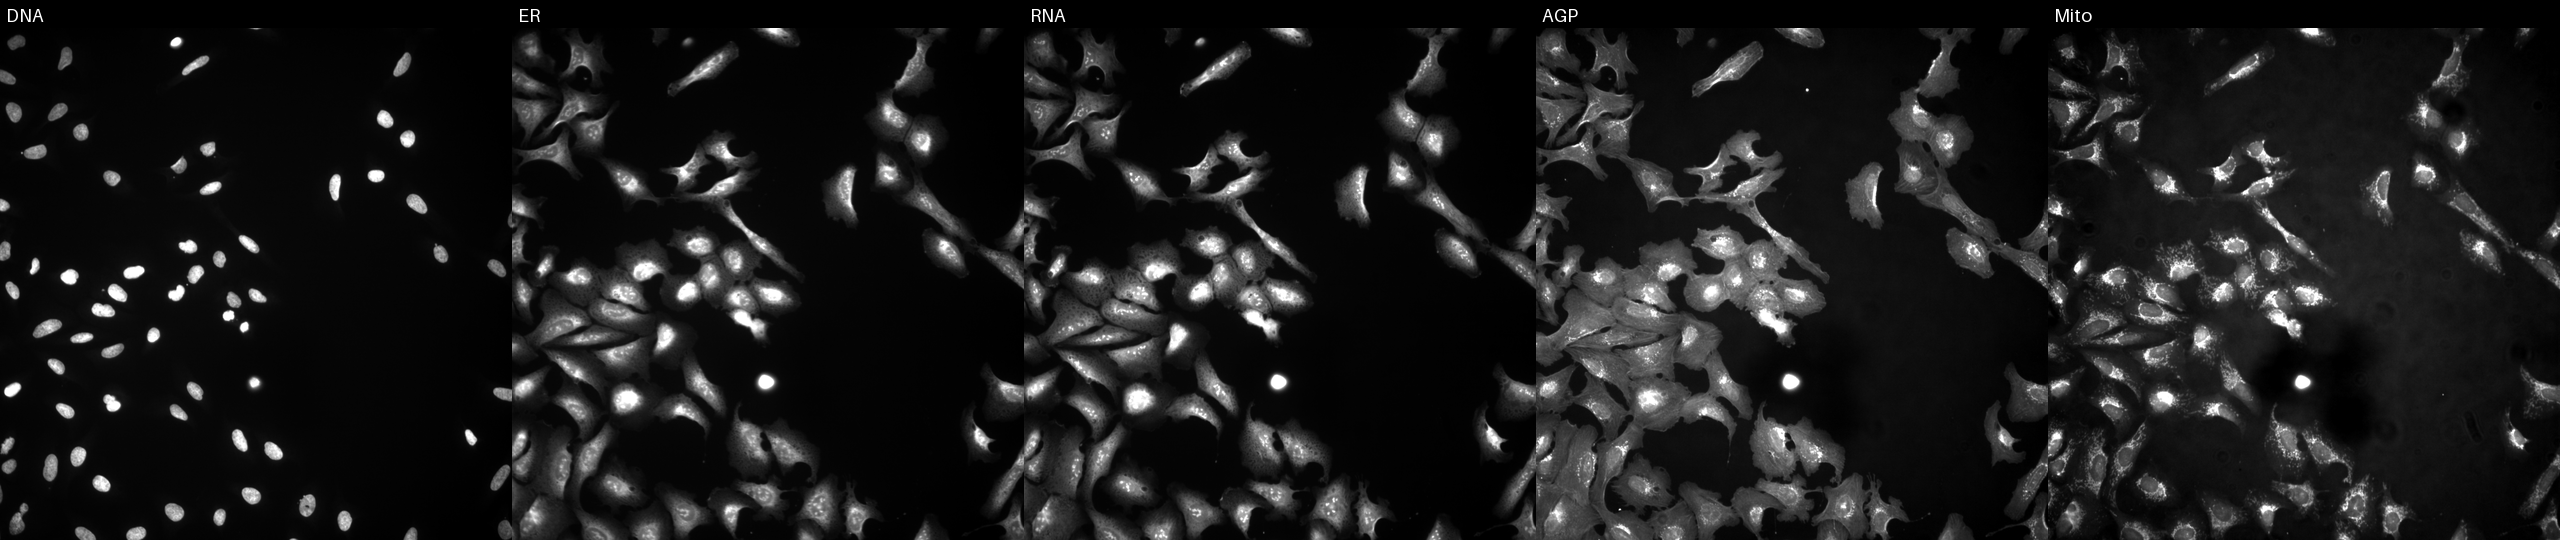
This image strip shows the five Cell Painting channels for a single field of U2OS cells transduced with an ORF construct for PTH1R (JUMP id JCP2022_914548). Channels (left→right): DNA, ER, RNA, AGP, and Mito.